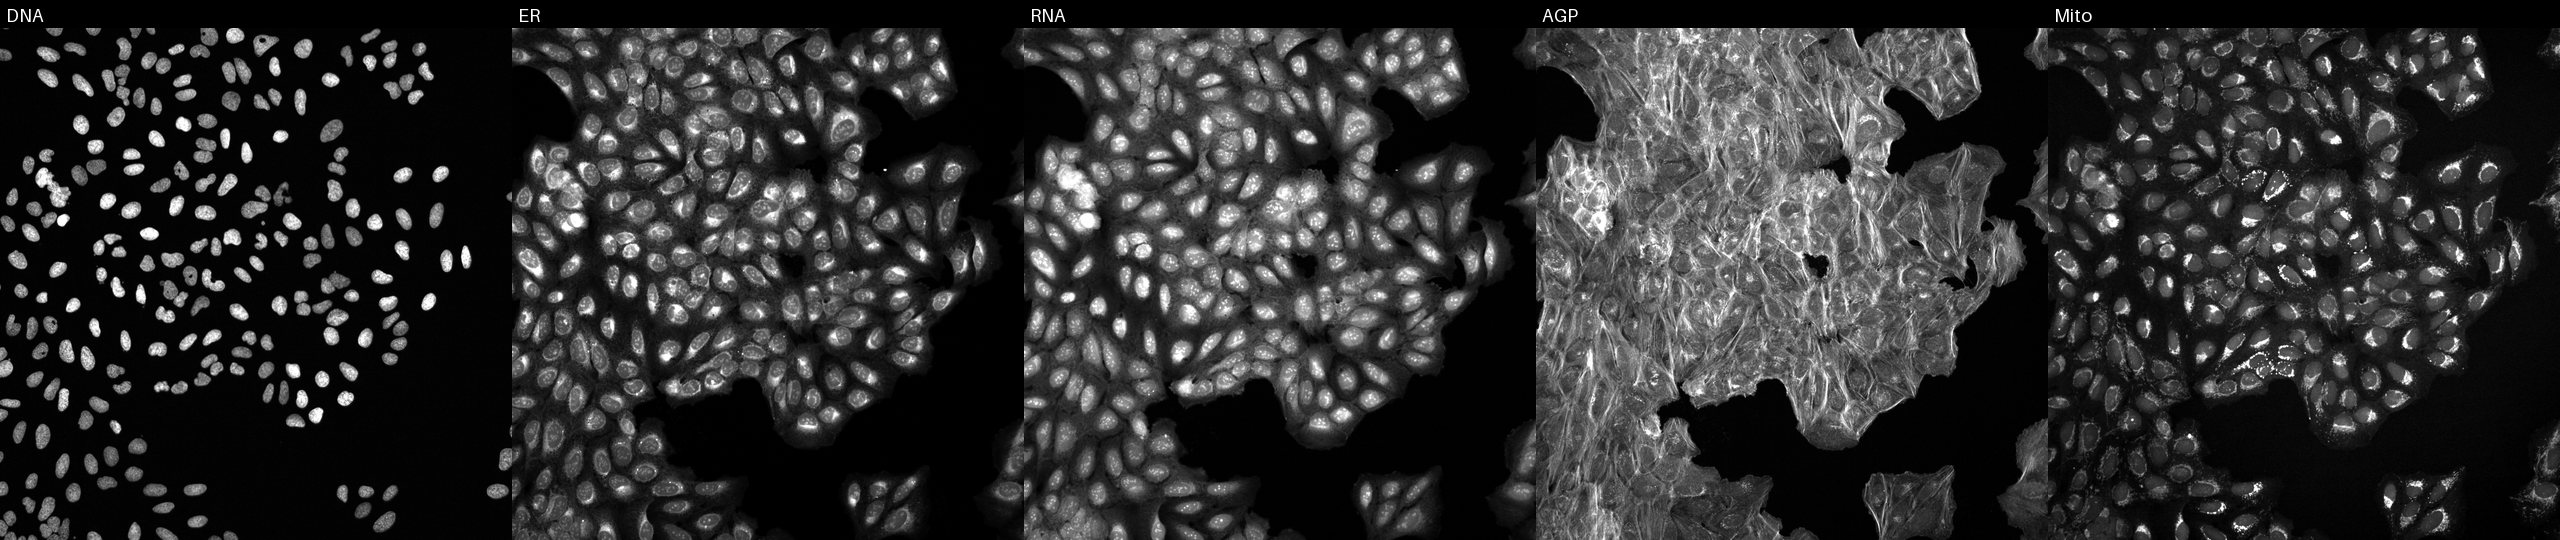
Five-channel Cell Painting image of U2OS cells treated with a small-molecule compound (InChIKey HZFORTGAFPVSAA-UHFFFAOYSA-N) [SMILES: Cc1ccc(C(=O)NC(C(=O)N2CCCc3ccccc32)c2ccccc2)s1] (JUMP id JCP2022_033596). Channels (left→right): DNA (nuclei); ER (endoplasmic reticulum); RNA (nucleoli and cytoplasmic RNA); AGP (actin cytoskeleton, Golgi, and plasma membrane); Mito (mitochondria). Source 6, plate 110000293083, well H18.